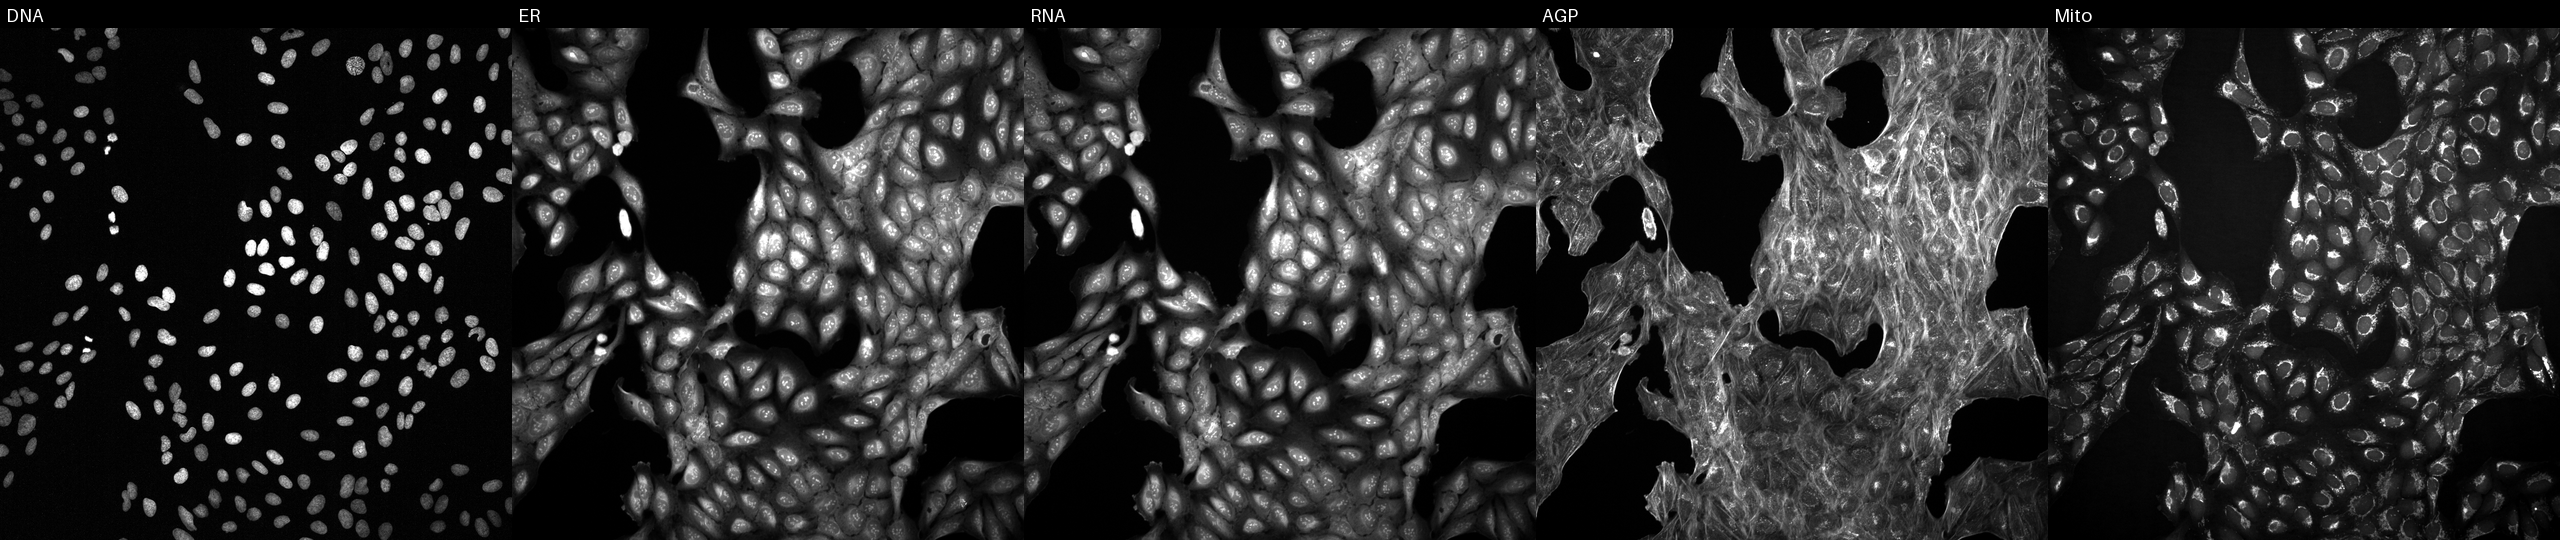
This image strip shows the five Cell Painting channels for a single field of U2OS cells treated with a small-molecule compound (InChIKey RJOXPIYJARACTB-UHFFFAOYSA-N). Channels (left→right): Hoechst 33342, concanavalin A, SYTO 14, phalloidin and WGA, MitoTracker. Source 2, plate 1053601763, well C08.